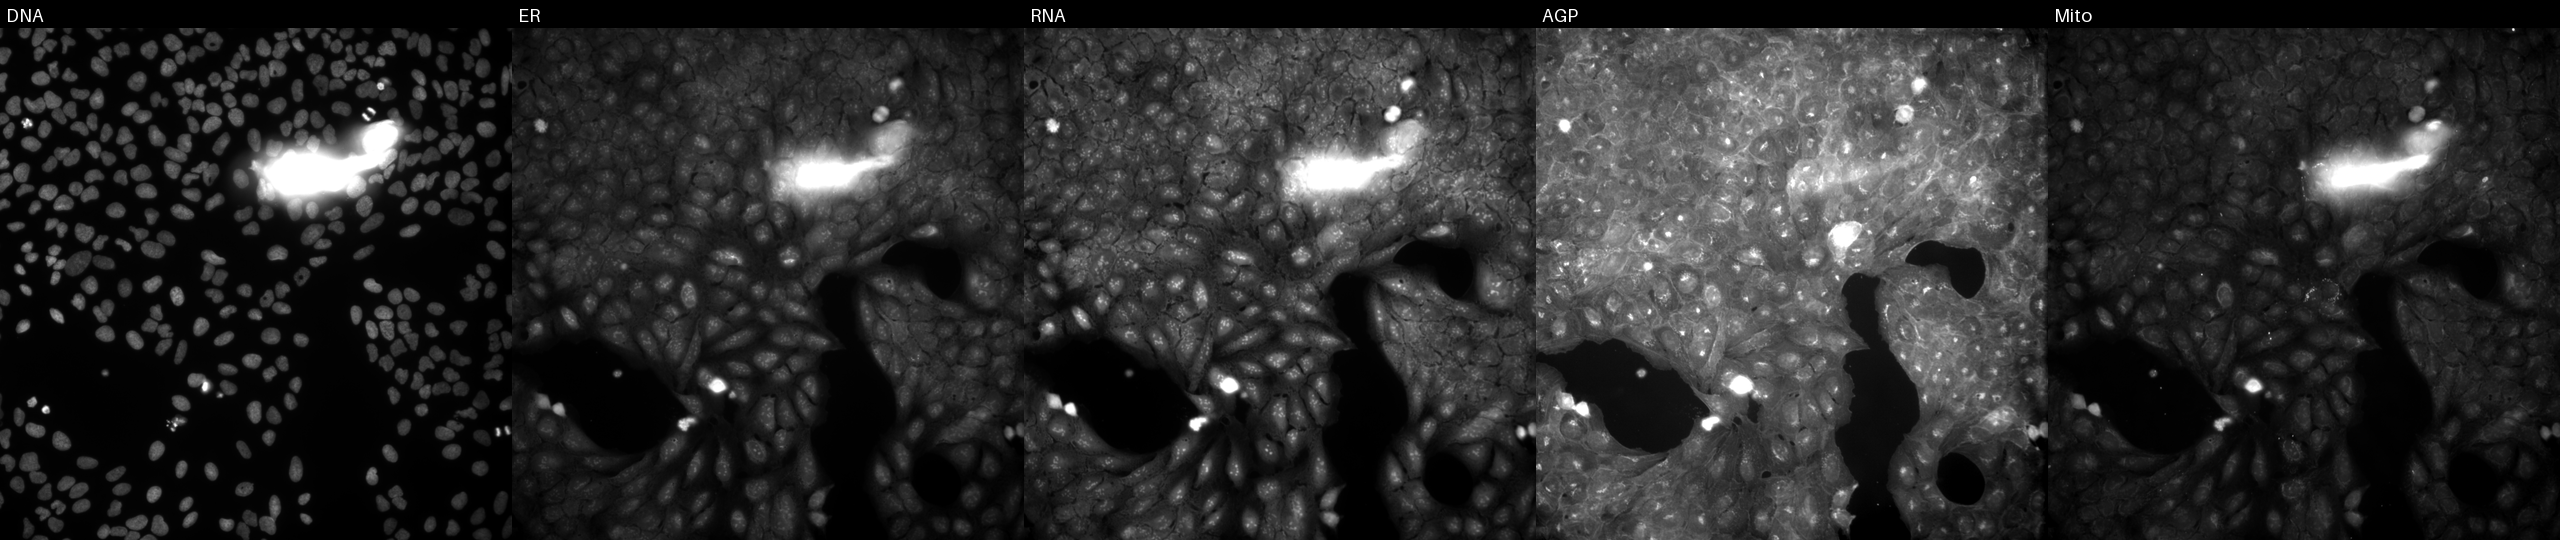
High-content fluorescence microscopy (Cell Painting). Cell line: U2OS. Perturbation: treated with a small-molecule compound (JUMP id JCP2022_087448). The five panels, left to right, show Hoechst 33342, concanavalin A, SYTO 14, phalloidin and WGA, MitoTracker.